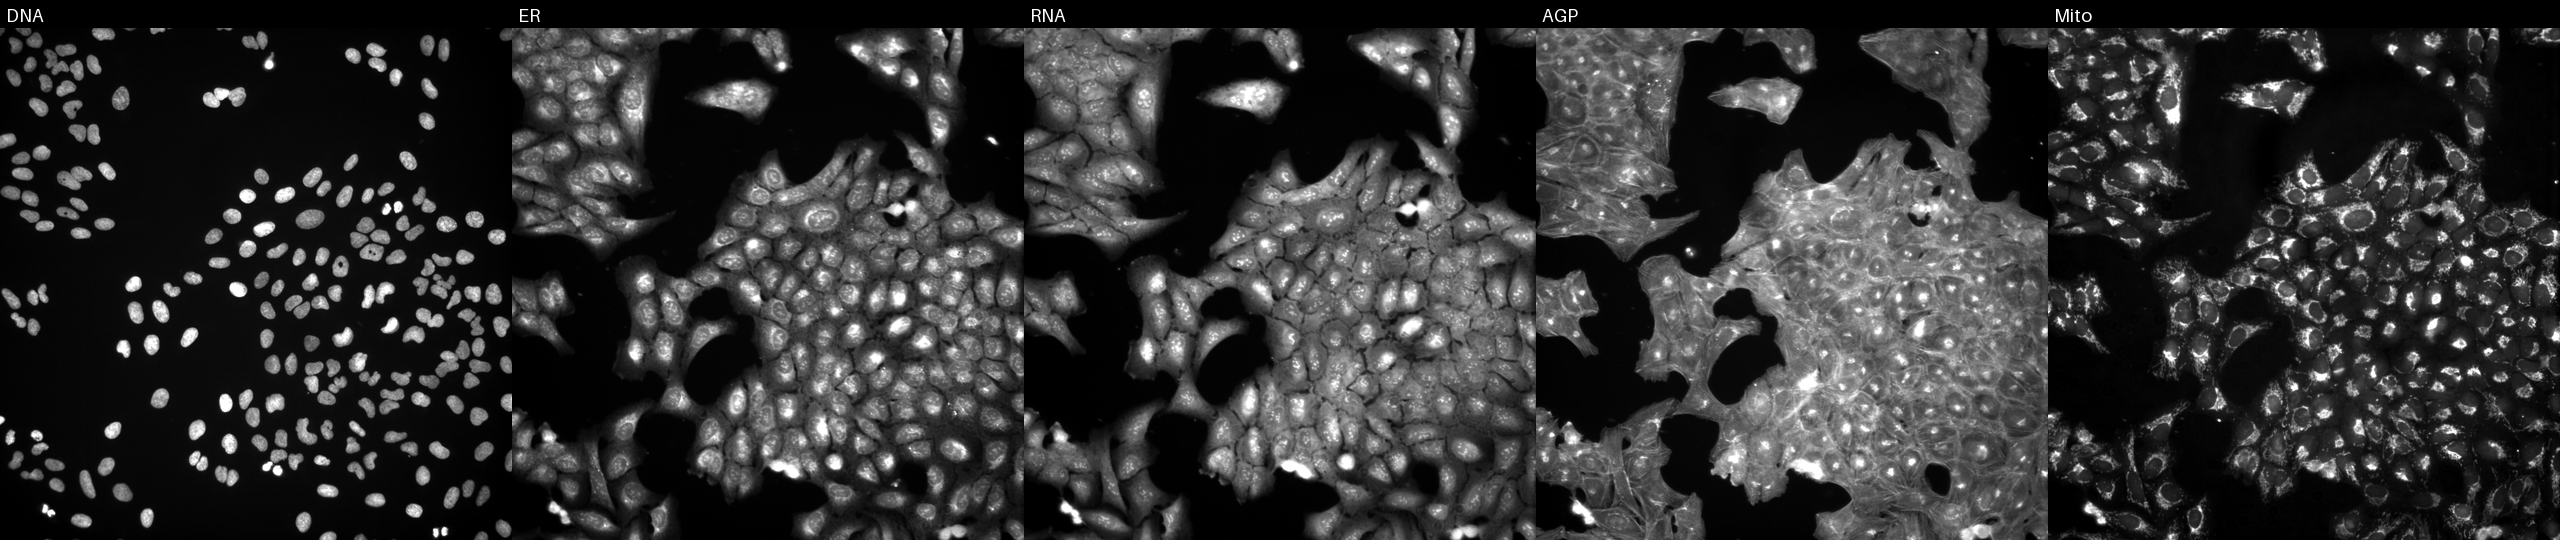
High-content fluorescence microscopy (Cell Painting). Cell line: U2OS. Perturbation: perturbed with a small-molecule compound. Panels show, left to right, DNA (nuclei); ER (endoplasmic reticulum); RNA (nucleoli and cytoplasmic RNA); AGP (actin cytoskeleton, Golgi, and plasma membrane); Mito (mitochondria).